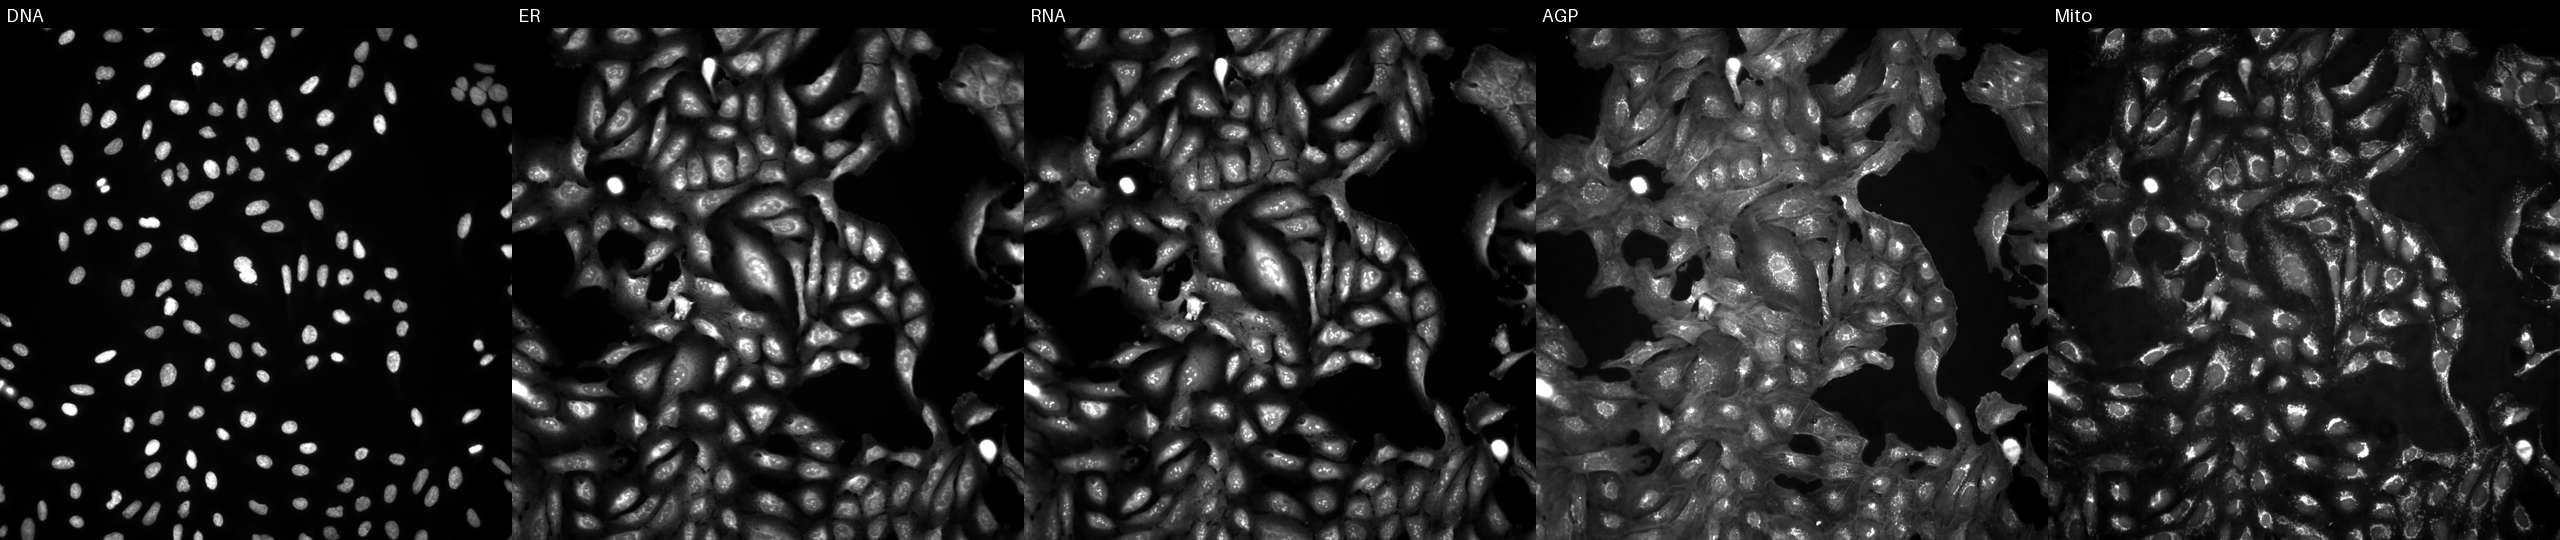
High-content fluorescence microscopy (Cell Painting). Cell line: U2OS. Perturbation: untreated (empty-well control). Panels show, left to right, DNA, ER, RNA, AGP, and Mito. Source 4, plate BR00124793, well G19.